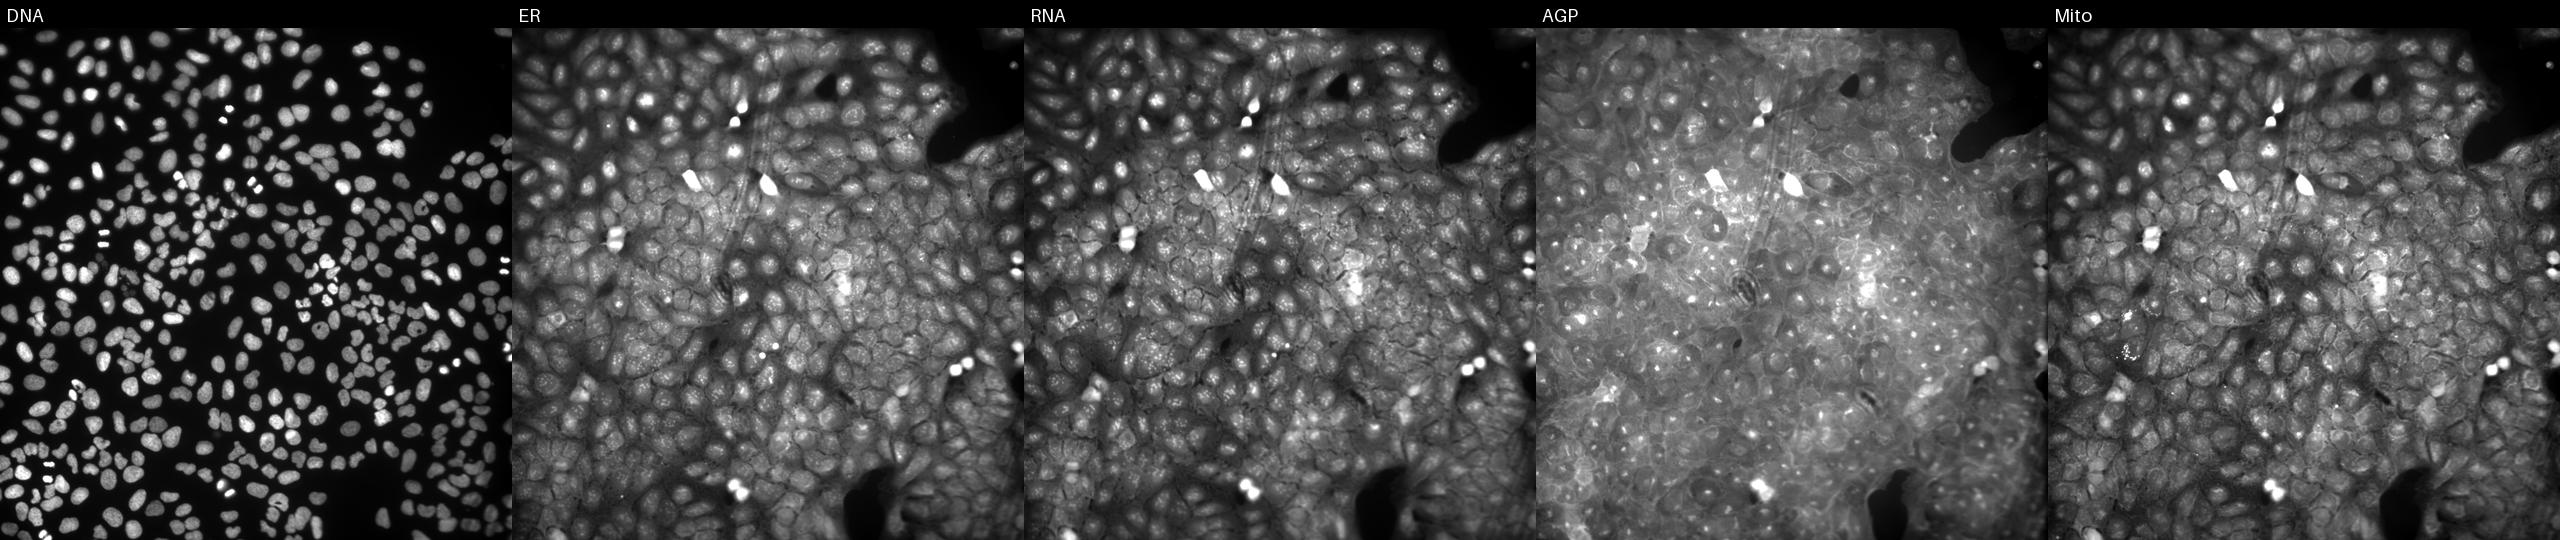
This image strip shows the five Cell Painting channels for a single field of U2OS cells exposed to a small-molecule compound (InChIKey CTGDHIGQLFRLKR-UHFFFAOYSA-N) [SMILES: O=[N+]([O-])c1ccc2c(c1)cc(O)n2-c1c(Cl)cccc1Cl]. Channels (left→right): Hoechst 33342, concanavalin A, SYTO 14, phalloidin and WGA, MitoTracker.